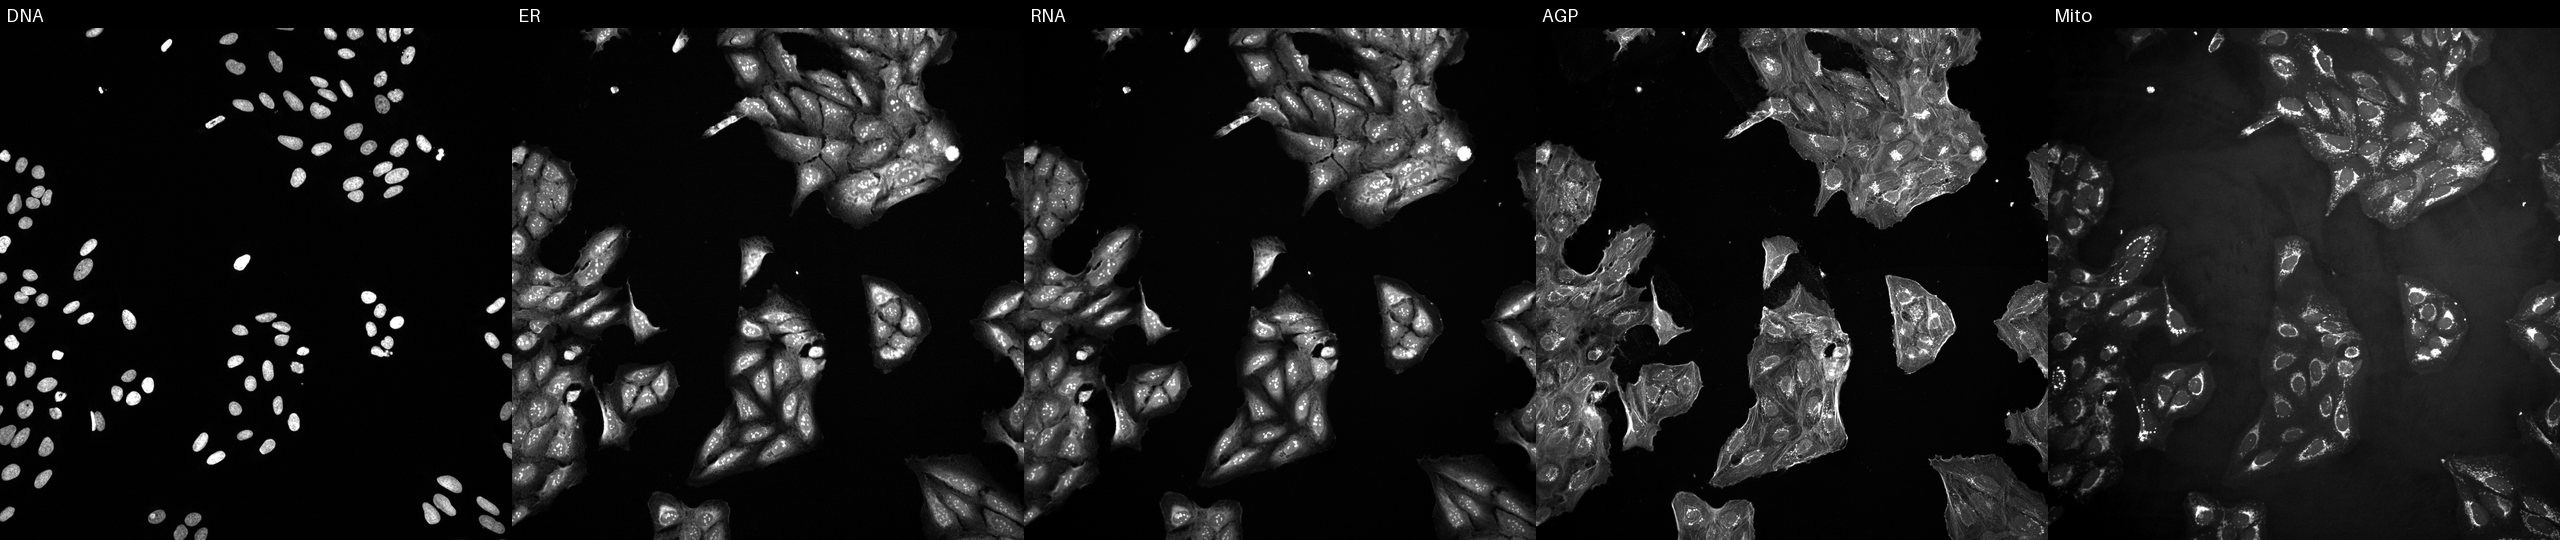
JUMP Cell Painting — COMPOUND plate. U2OS cells treated with DMSO vehicle only (negative control) (JUMP id JCP2022_033924). The five panels, left to right, show DNA, ER, RNA, AGP, and Mito. Source 10, plate Dest210531-152149, well G02.